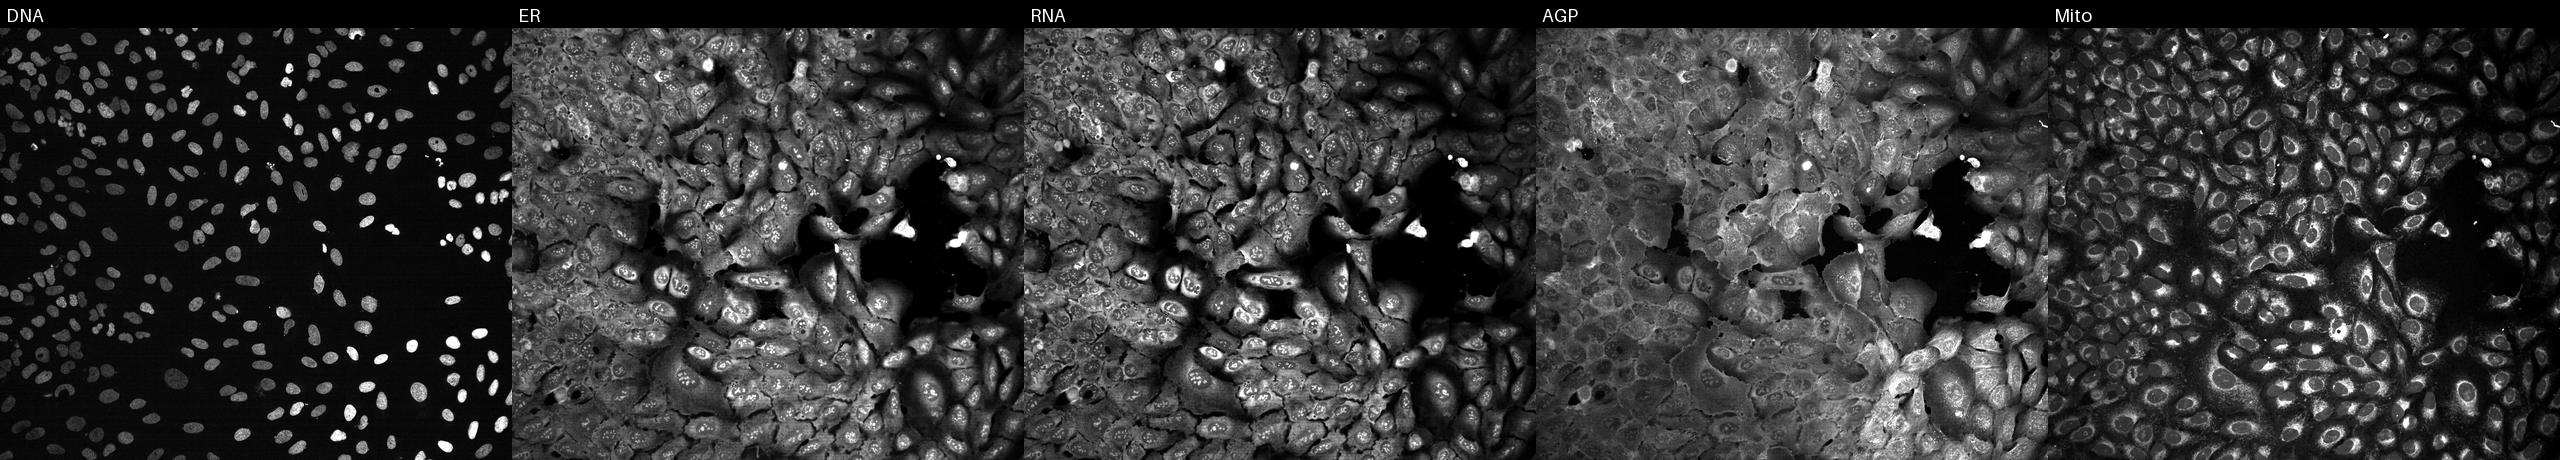
The five panels, left to right, show DNA, ER, RNA, AGP, and Mito. U2OS osteosarcoma cells CRISPR-edited to disrupt MRC2 (JUMP id JCP2022_804264). Cell Painting assay, JUMP-CP dataset.